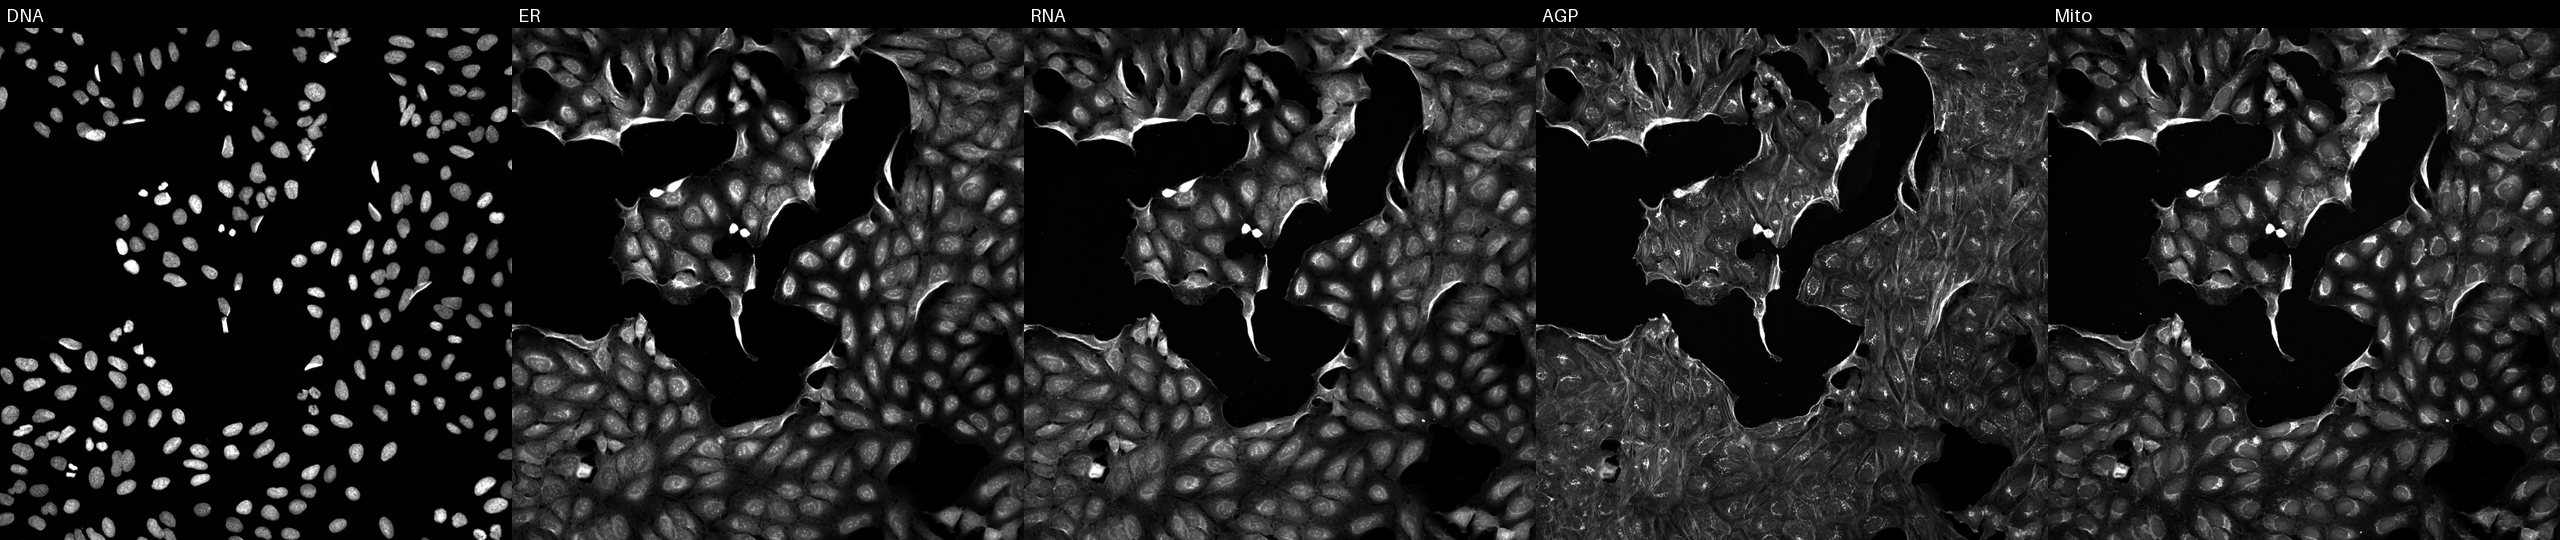
From left to right: DNA, ER, RNA, AGP, and Mito. U2OS osteosarcoma cells exposed to a small-molecule compound (InChIKey FLVKBTMCZIZIQW-UHFFFAOYSA-N) (JUMP id JCP2022_021469). Cell Painting assay, JUMP-CP dataset. Source 5, plate APTJUM105, well K05.